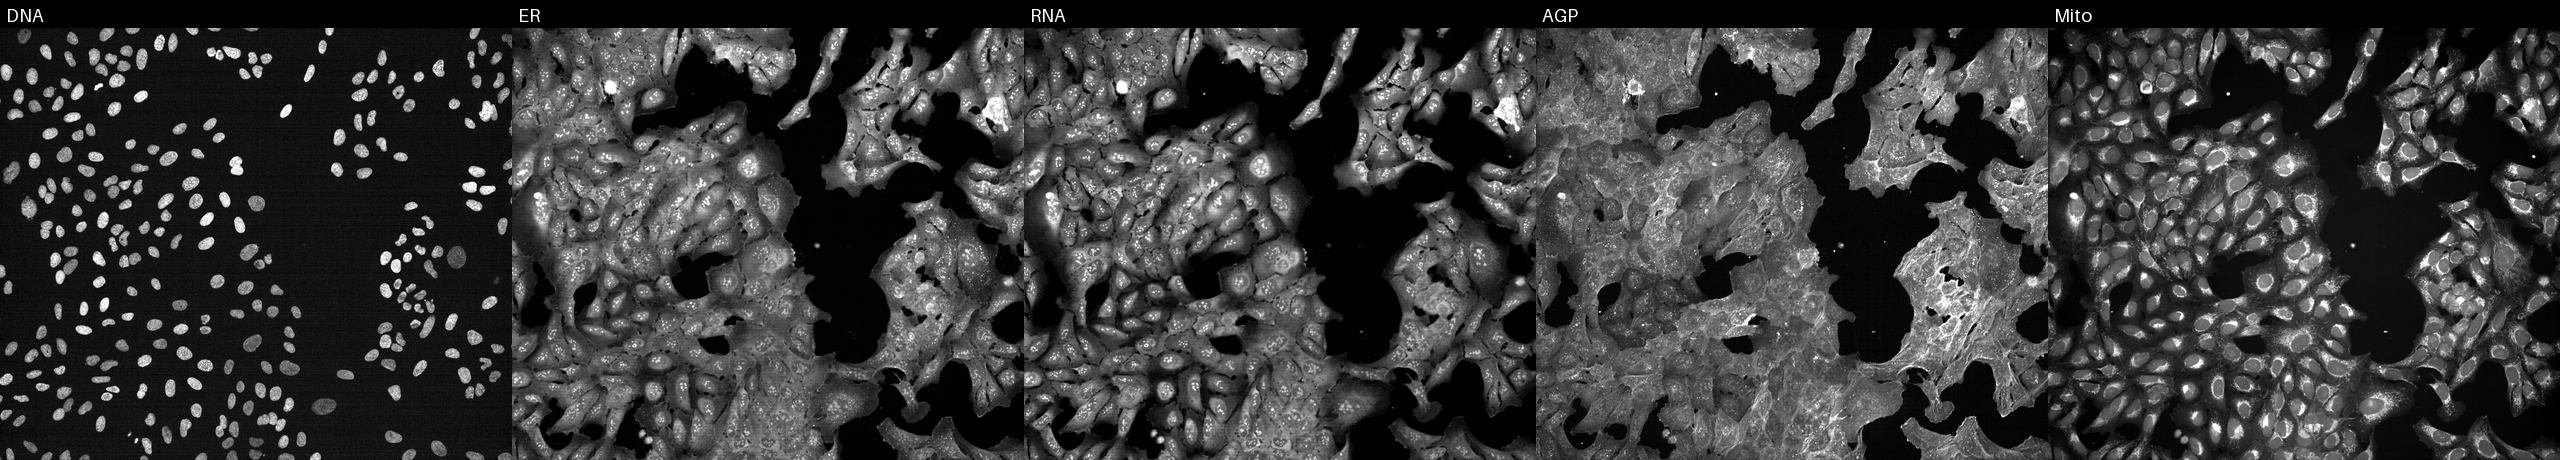
This image strip shows the five Cell Painting channels for a single field of U2OS cells treated with a small-molecule compound (InChIKey PZBPKYOVPCNPJY-UHFFFAOYSA-N) [SMILES: C=CCOC(Cn1ccnc1)c1ccc(Cl)cc1Cl] (JUMP id JCP2022_071910). The five panels, left to right, show DNA (nuclei); ER (endoplasmic reticulum); RNA (nucleoli and cytoplasmic RNA); AGP (actin cytoskeleton, Golgi, and plasma membrane); Mito (mitochondria).